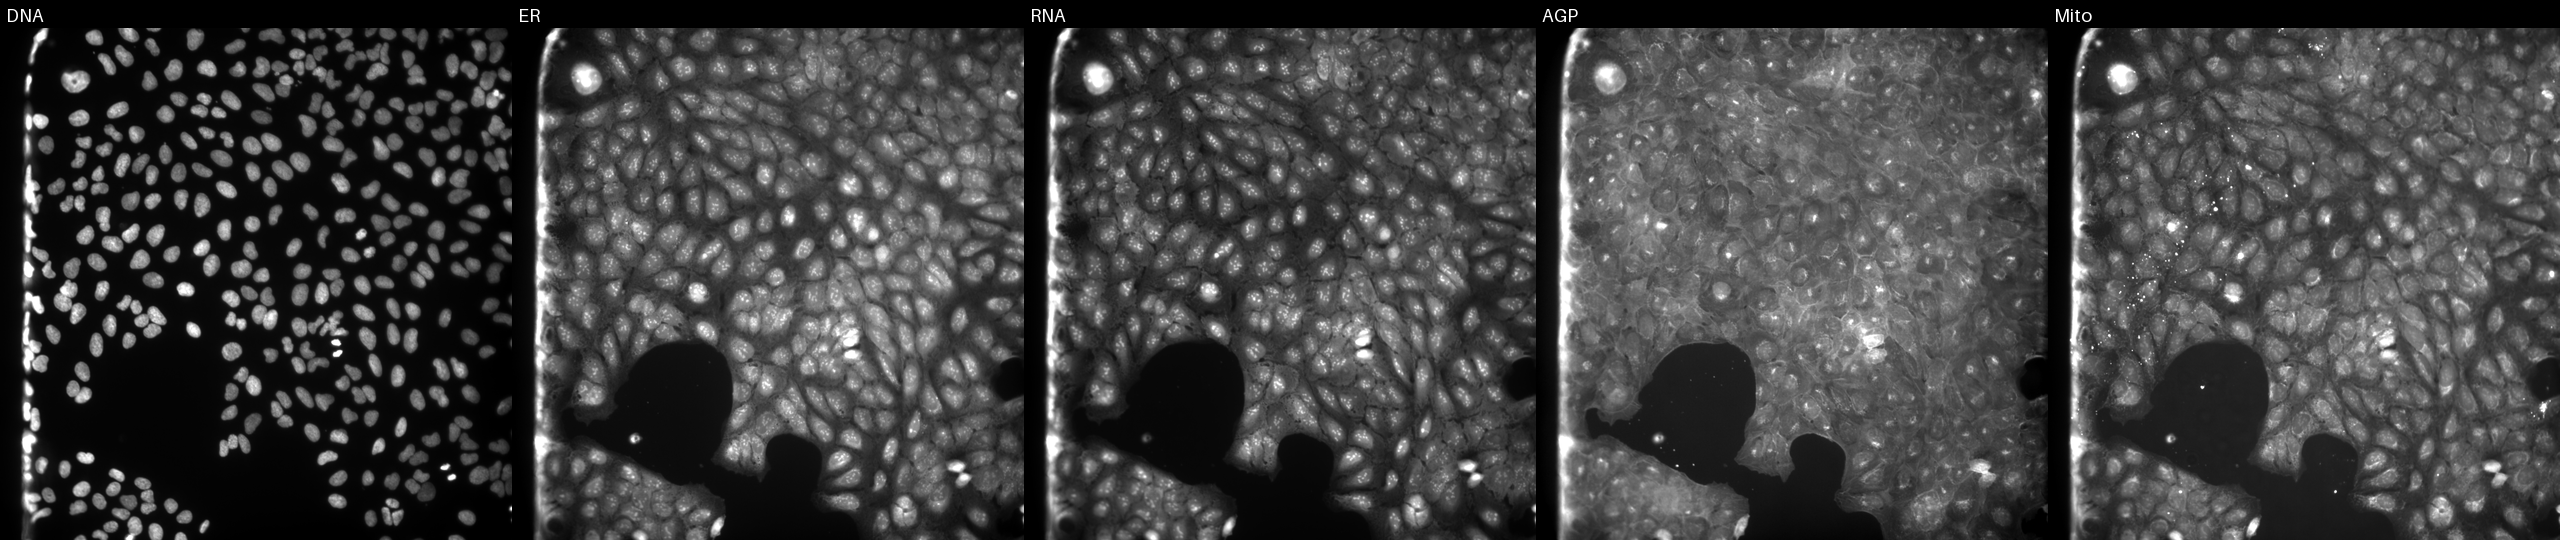
High-content fluorescence microscopy (Cell Painting). Cell line: U2OS. Perturbation: treated with DMSO vehicle only (negative control). From left to right: DNA, ER, RNA, AGP, and Mito. Source 9, plate GR00003382, well R02.